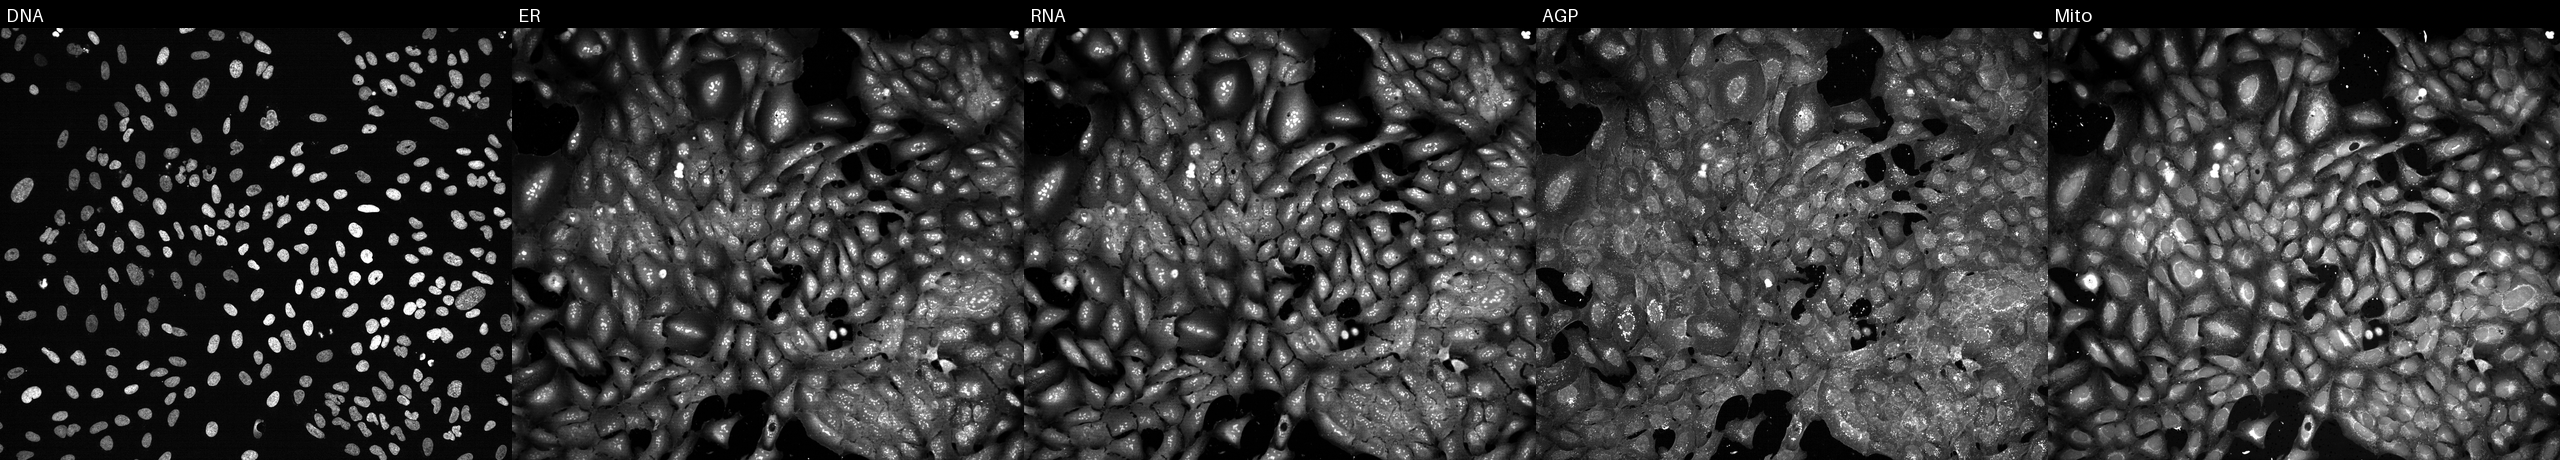
U2OS cells, Cell Painting assay, CRISPR-edited to disrupt TAZ. From left to right: DNA, ER, RNA, AGP, and Mito. Each panel is percentile-stretched 16-bit fluorescence. Source 13, plate CP-CC9-R1-01, well E06.